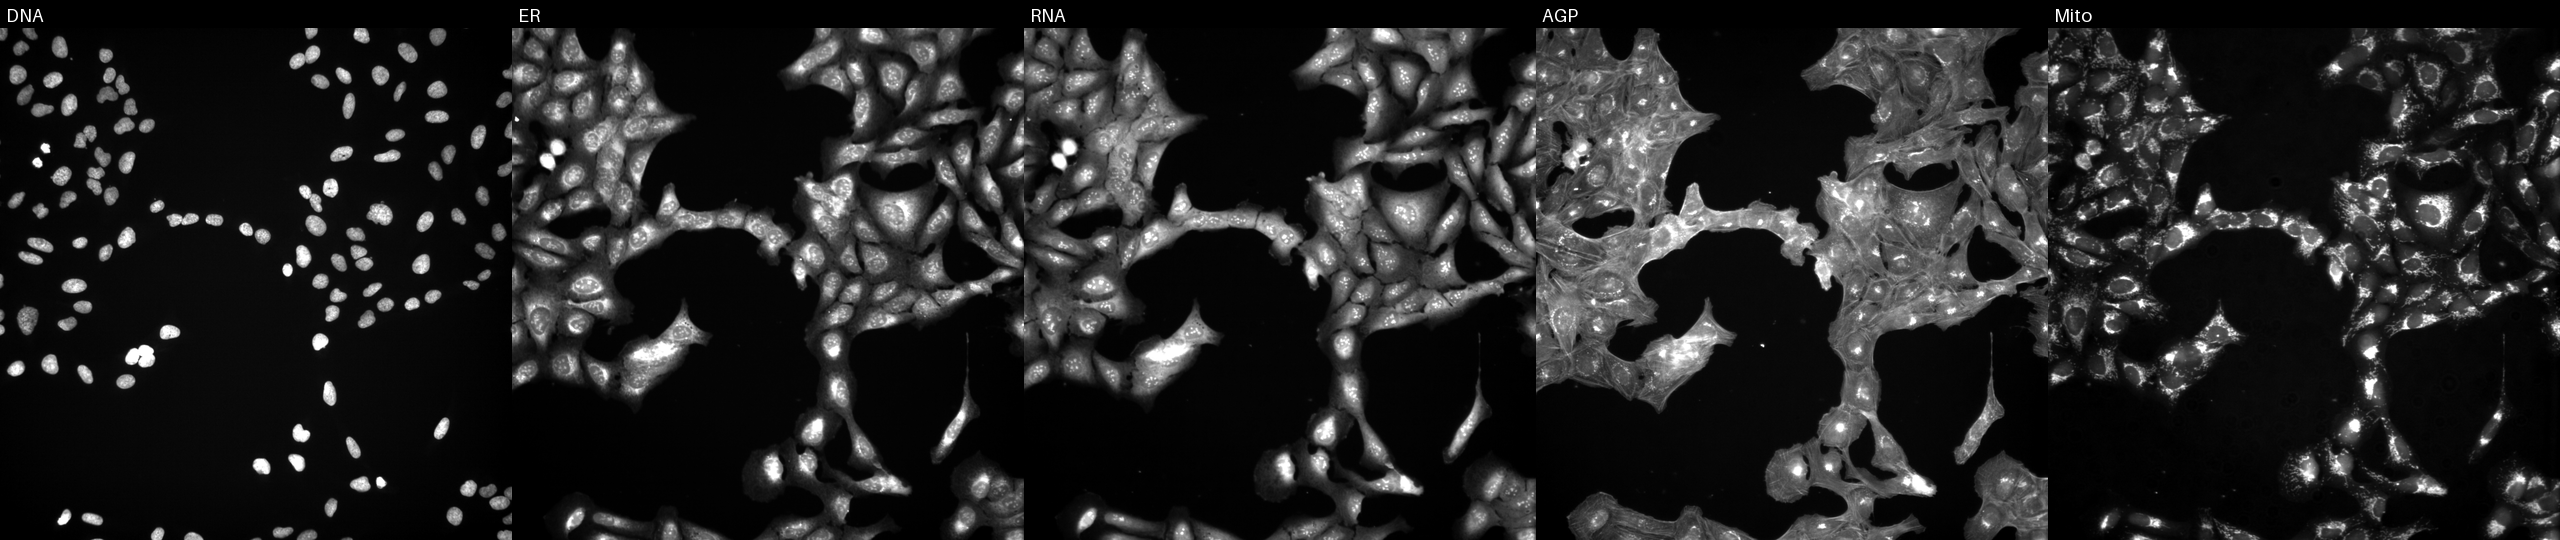
Five-channel Cell Painting image of U2OS cells exposed to a small-molecule compound (JUMP id JCP2022_068660). Panels show, left to right, DNA (nuclei); ER (endoplasmic reticulum); RNA (nucleoli and cytoplasmic RNA); AGP (actin cytoskeleton, Golgi, and plasma membrane); Mito (mitochondria). Source 3, plate JCPQC051, well B23.